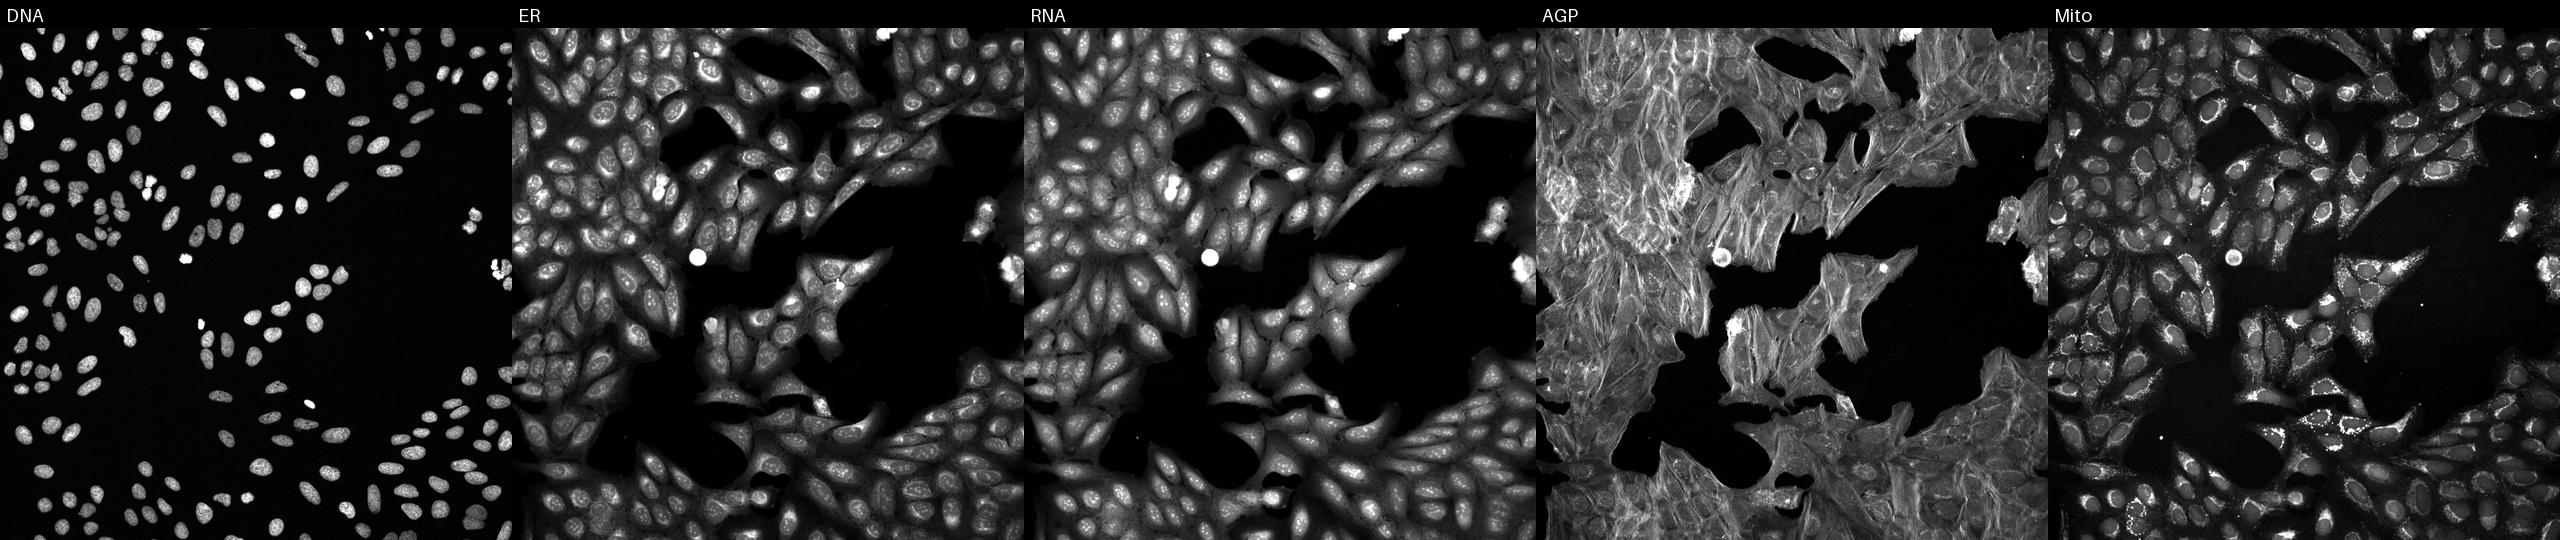
High-content fluorescence microscopy (Cell Painting). Cell line: U2OS. Perturbation: treated with DMSO vehicle only (negative control). From left to right: Hoechst 33342, concanavalin A, SYTO 14, phalloidin and WGA, MitoTracker. Source 6, plate 110000293093, well B13.